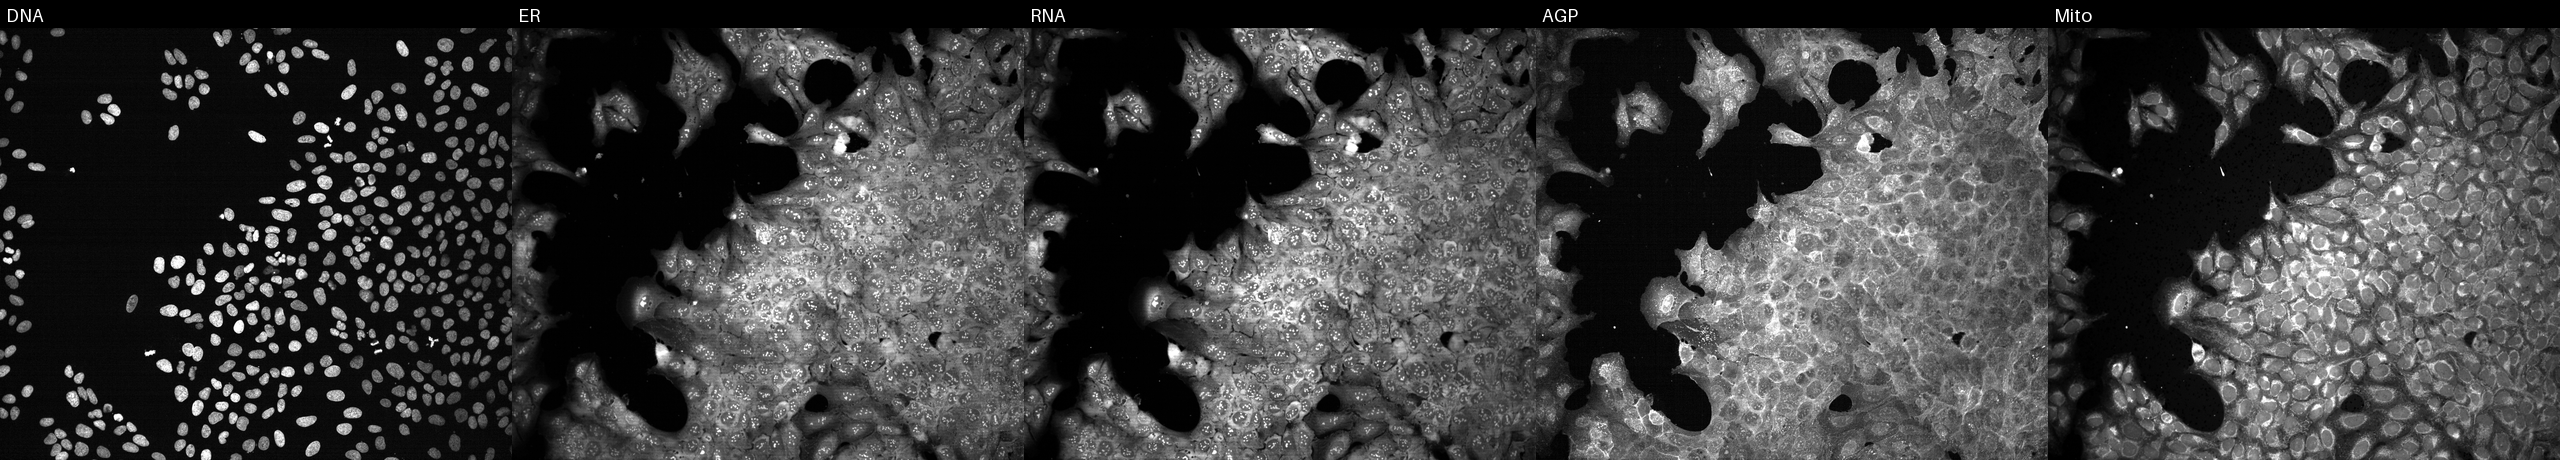
Panels show, left to right, Hoechst 33342, concanavalin A, SYTO 14, phalloidin and WGA, MitoTracker. U2OS osteosarcoma cells treated with LY2109761 (positive-control compound) (JUMP id JCP2022_035095). Cell Painting assay, JUMP-CP dataset.